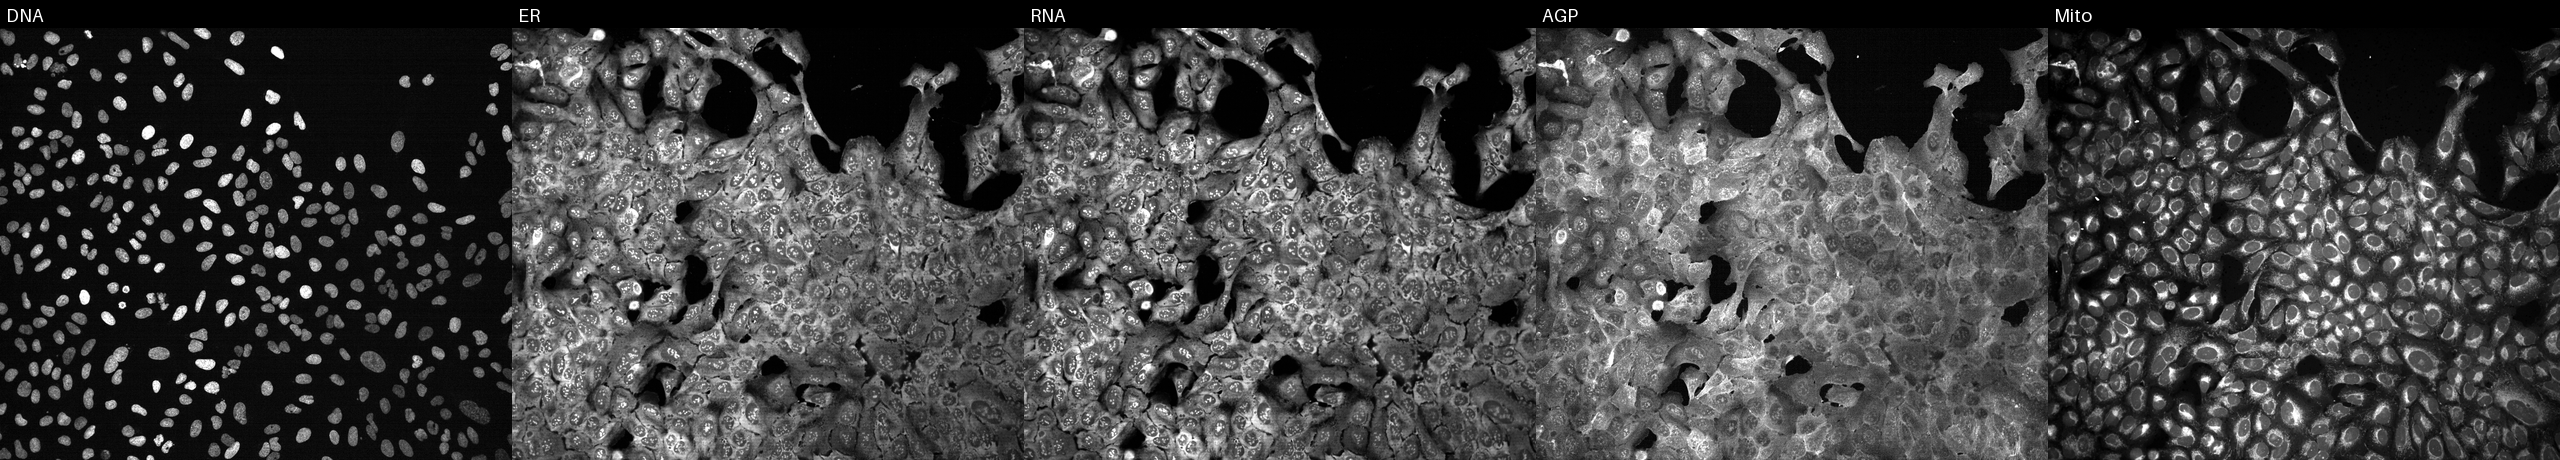
High-content fluorescence microscopy (Cell Painting). Cell line: U2OS. Perturbation: following CRISPR knockout of OAZ1. Panels show, left to right, DNA (nuclei); ER (endoplasmic reticulum); RNA (nucleoli and cytoplasmic RNA); AGP (actin cytoskeleton, Golgi, and plasma membrane); Mito (mitochondria).